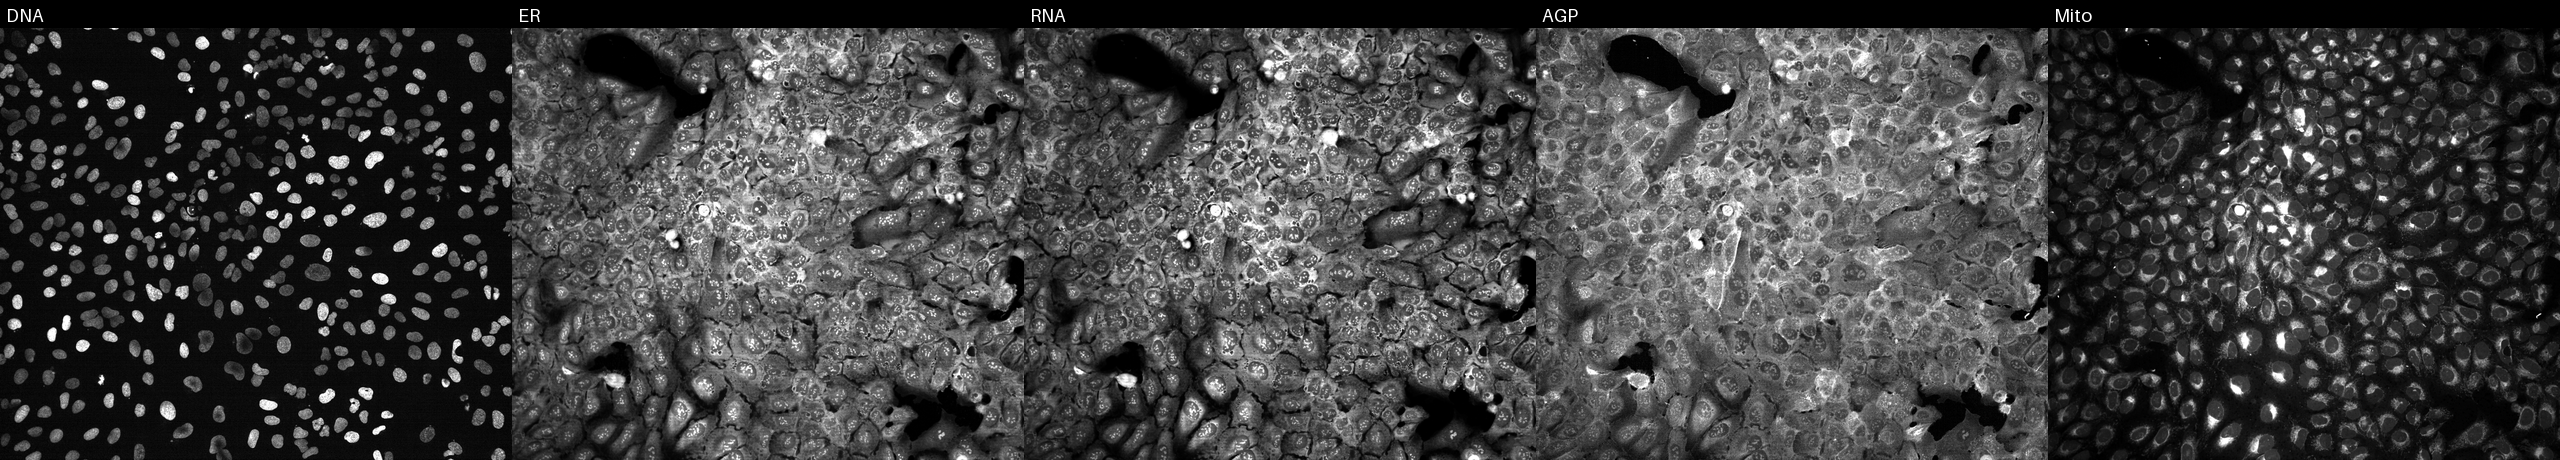
This image strip shows the five Cell Painting channels for a single field of U2OS cells with PARP1 knocked out by CRISPR. Channels (left→right): Hoechst 33342, concanavalin A, SYTO 14, phalloidin and WGA, MitoTracker. Source 13, plate CP-CC9-R3-01, well D15.